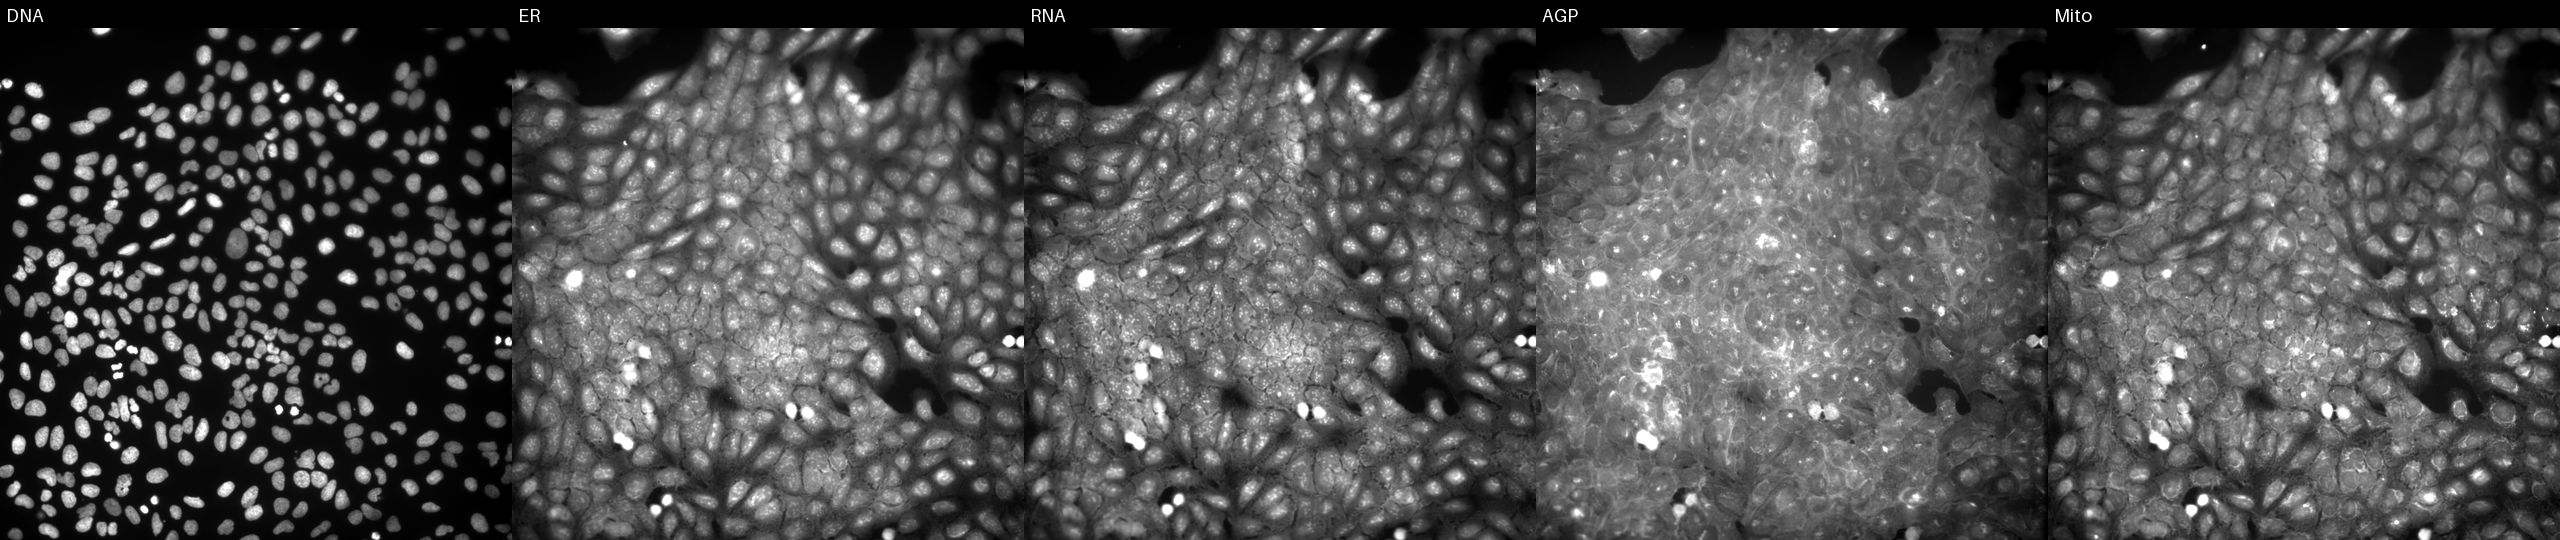
JUMP Cell Painting — COMPOUND plate. U2OS cells treated with a small-molecule compound. Channels (left→right): DNA (nuclei); ER (endoplasmic reticulum); RNA (nucleoli and cytoplasmic RNA); AGP (actin cytoskeleton, Golgi, and plasma membrane); Mito (mitochondria). Source 9, plate GR00003381, well AC15.